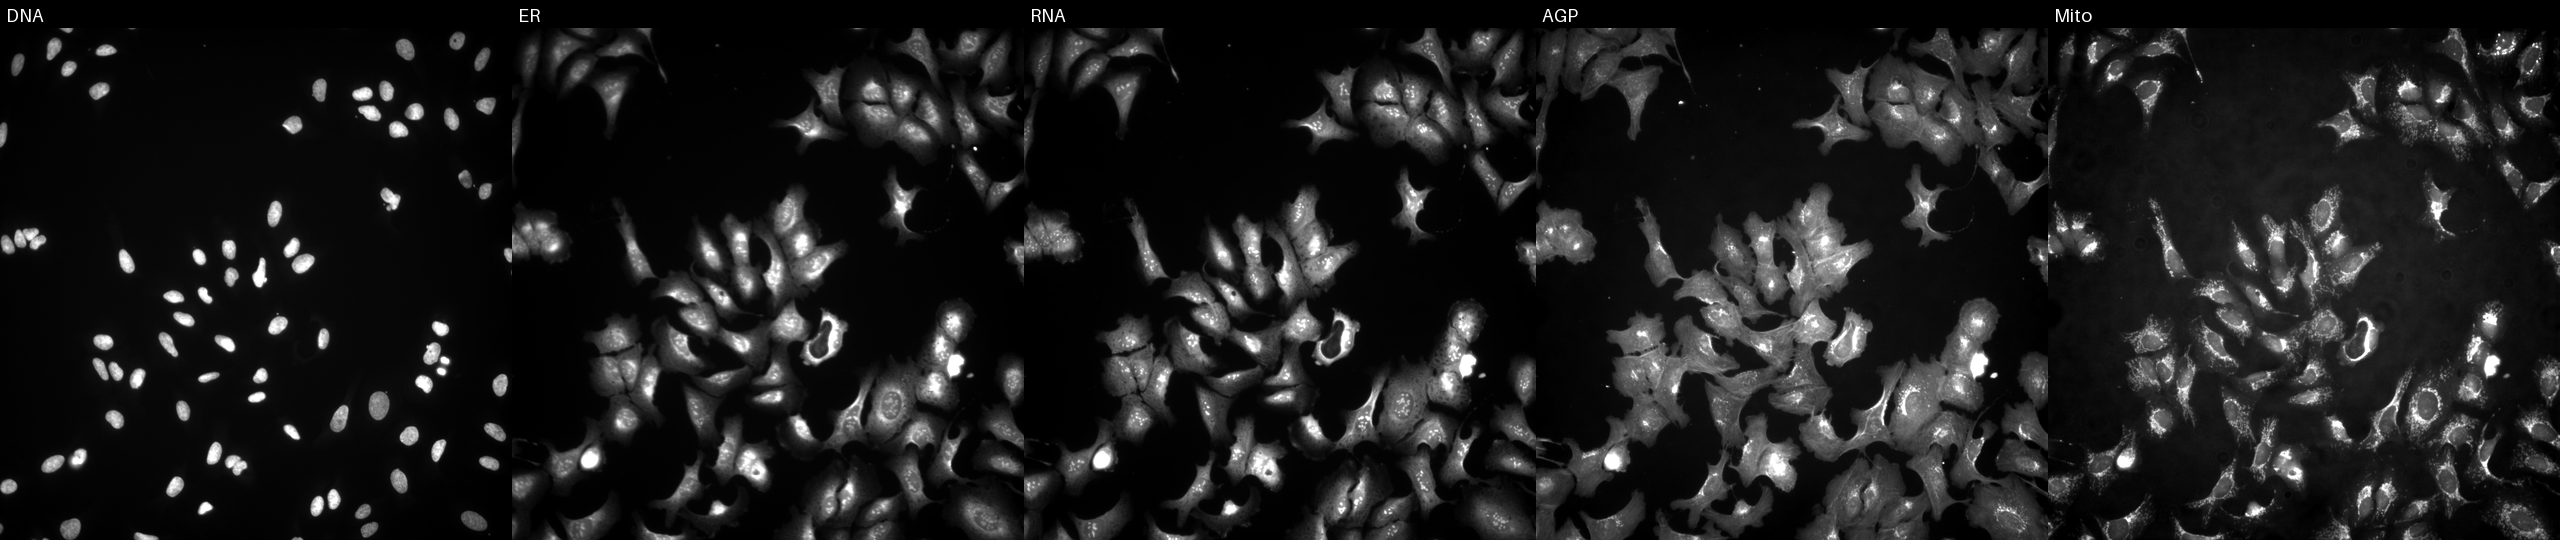
This image strip shows the five Cell Painting channels for a single field of U2OS cells overexpressing SMCO3 via ORF transduction. From left to right: Hoechst 33342, concanavalin A, SYTO 14, phalloidin and WGA, MitoTracker.